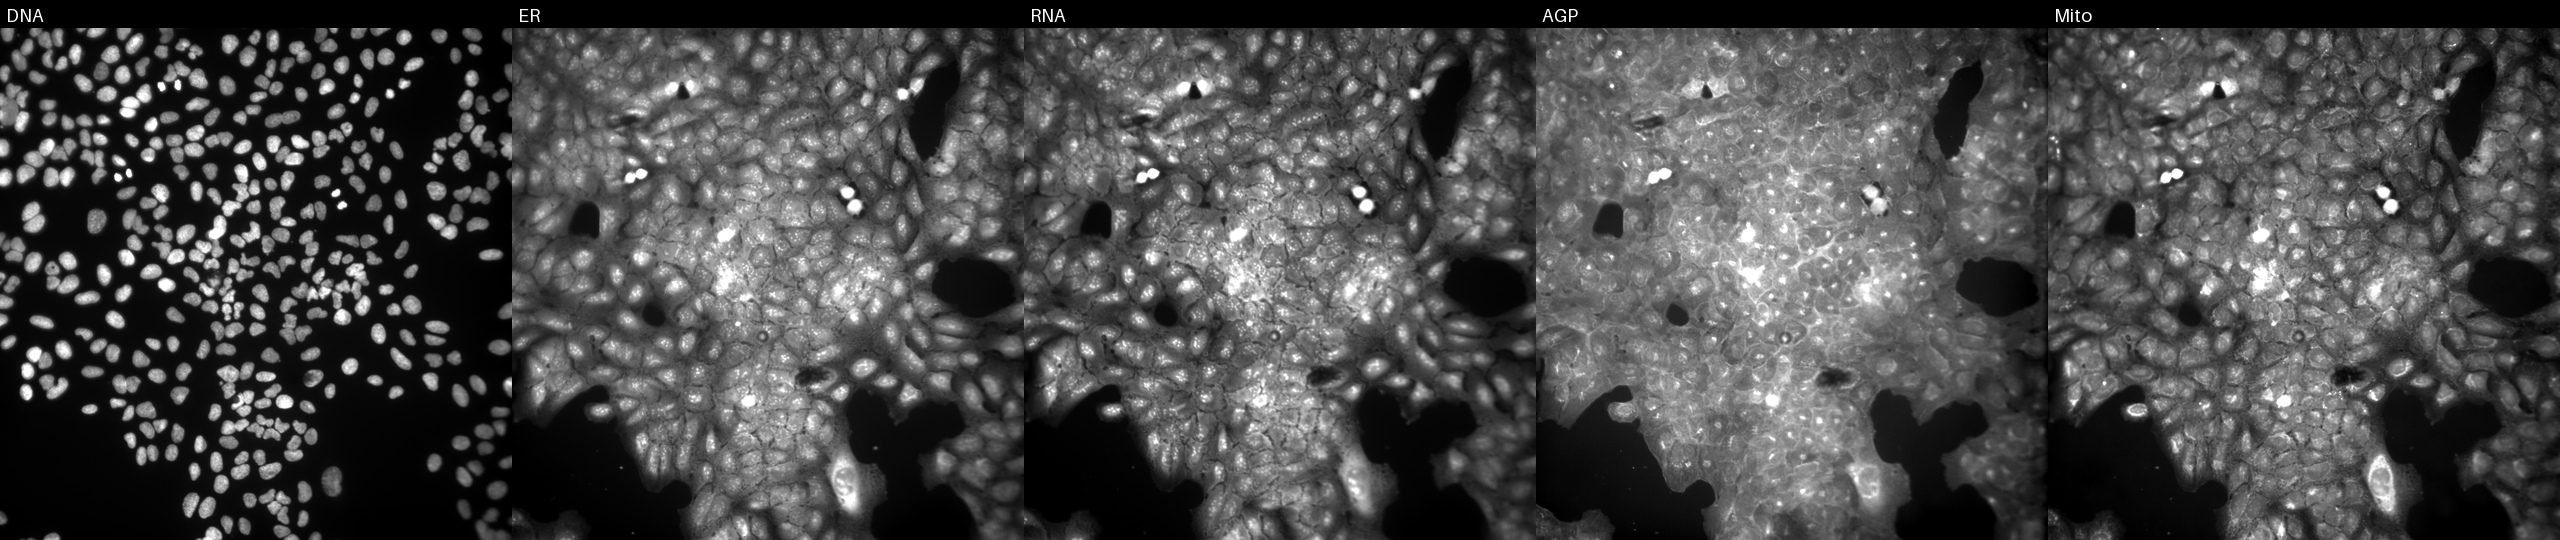
JUMP Cell Painting — COMPOUND plate. U2OS cells exposed to a small-molecule compound (InChIKey LWWAMJZNCTZXPY-UHFFFAOYSA-N). The five panels, left to right, show DNA, ER, RNA, AGP, and Mito. Source 9, plate GR00003381, well R46.